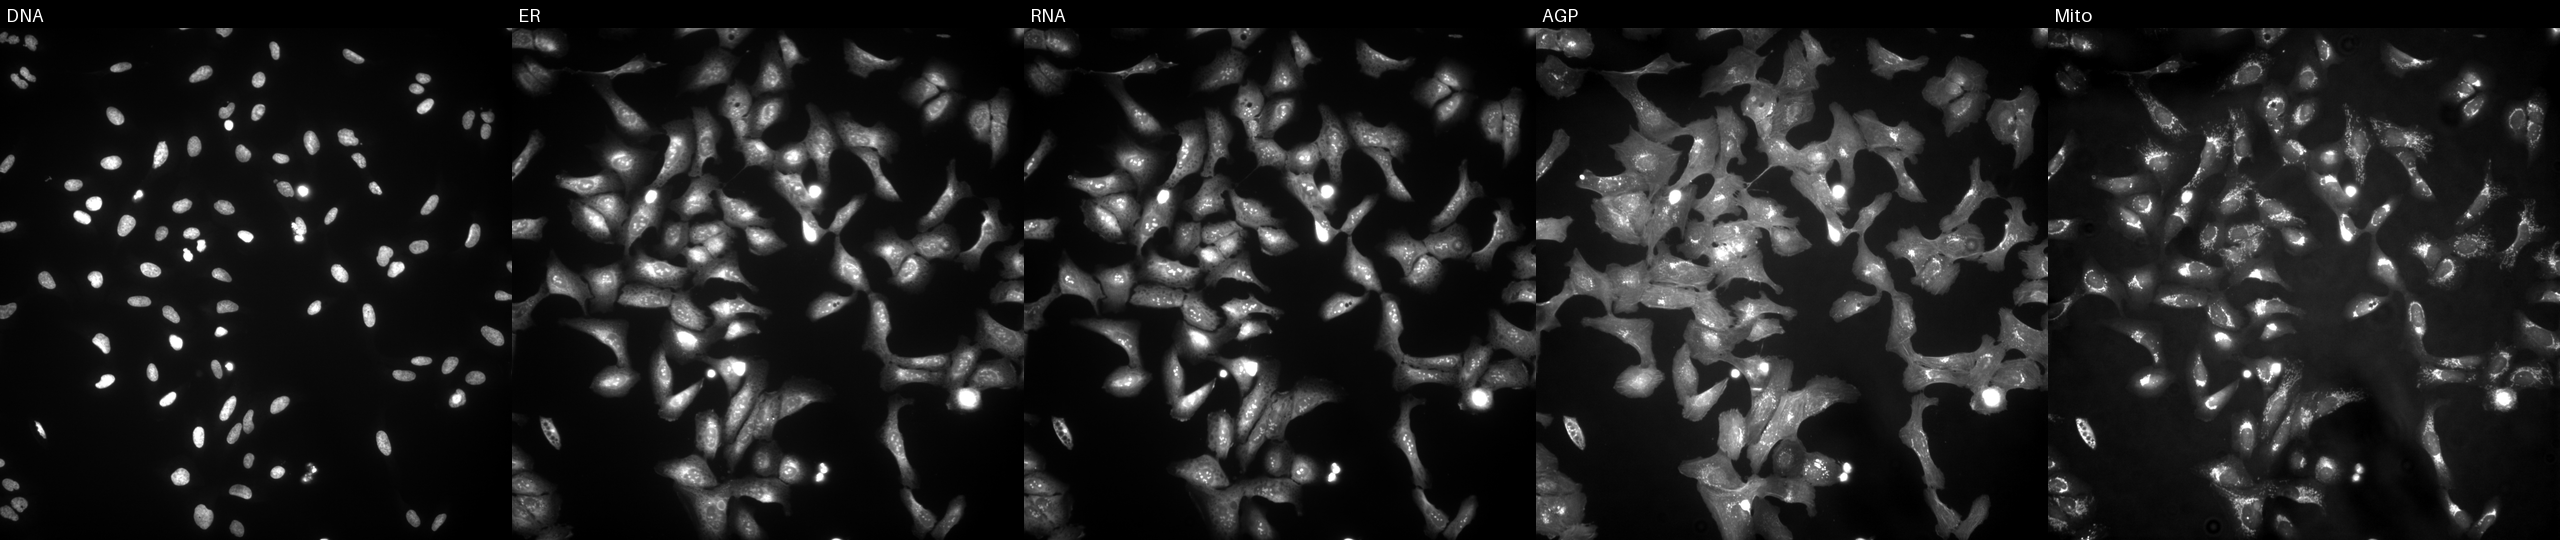
U2OS cells, Cell Painting assay, with SLC10A1 overexpressed (ORF) (JUMP id JCP2022_901445). From left to right: DNA (nuclei); ER (endoplasmic reticulum); RNA (nucleoli and cytoplasmic RNA); AGP (actin cytoskeleton, Golgi, and plasma membrane); Mito (mitochondria). Each panel is percentile-stretched 16-bit fluorescence.